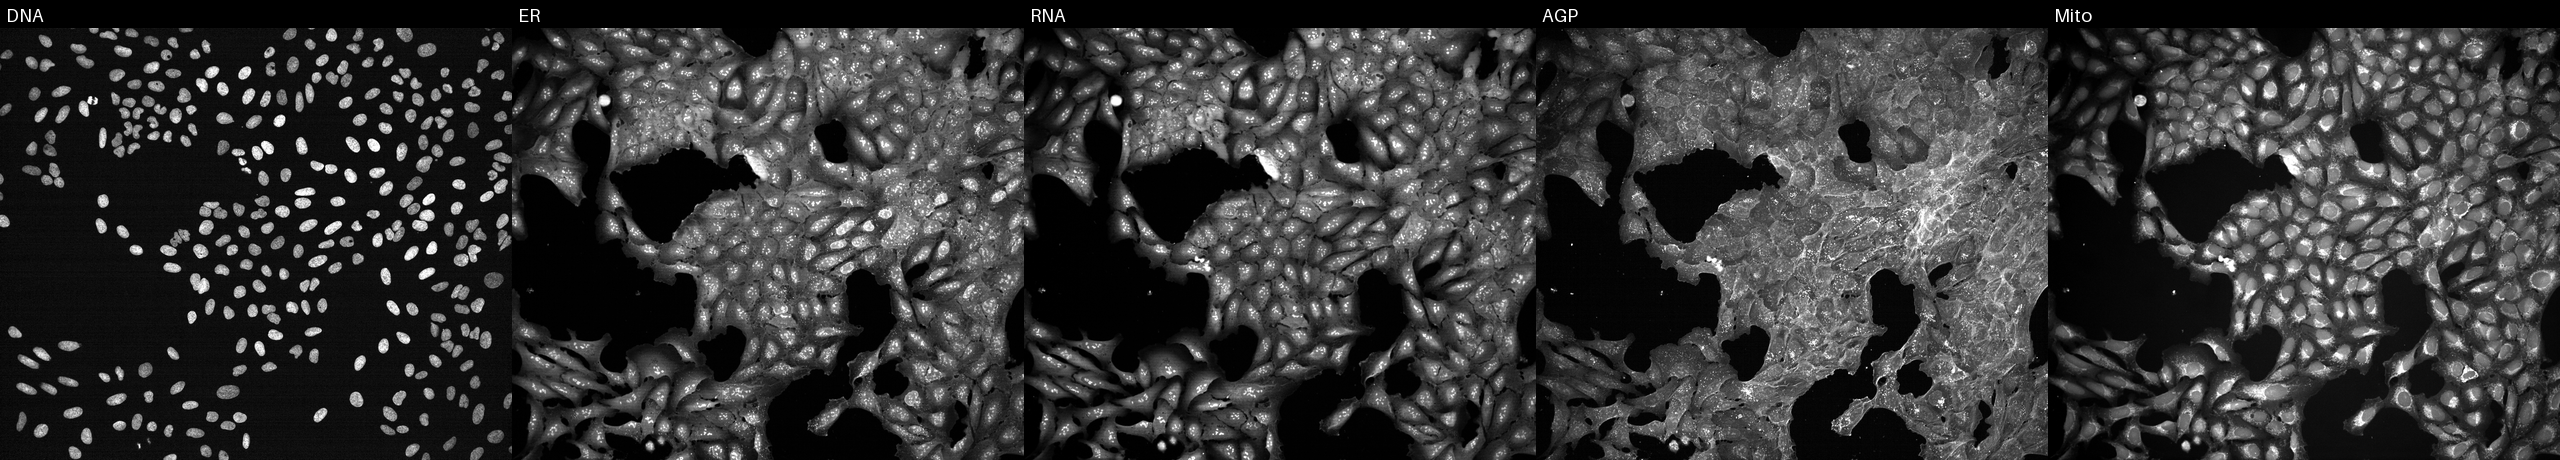
High-content fluorescence microscopy (Cell Painting). Cell line: U2OS. Perturbation: treated with a small-molecule compound (JUMP id JCP2022_101857). The five panels, left to right, show DNA, ER, RNA, AGP, and Mito. Source 7, plate CP2-SC1-25, well F23.